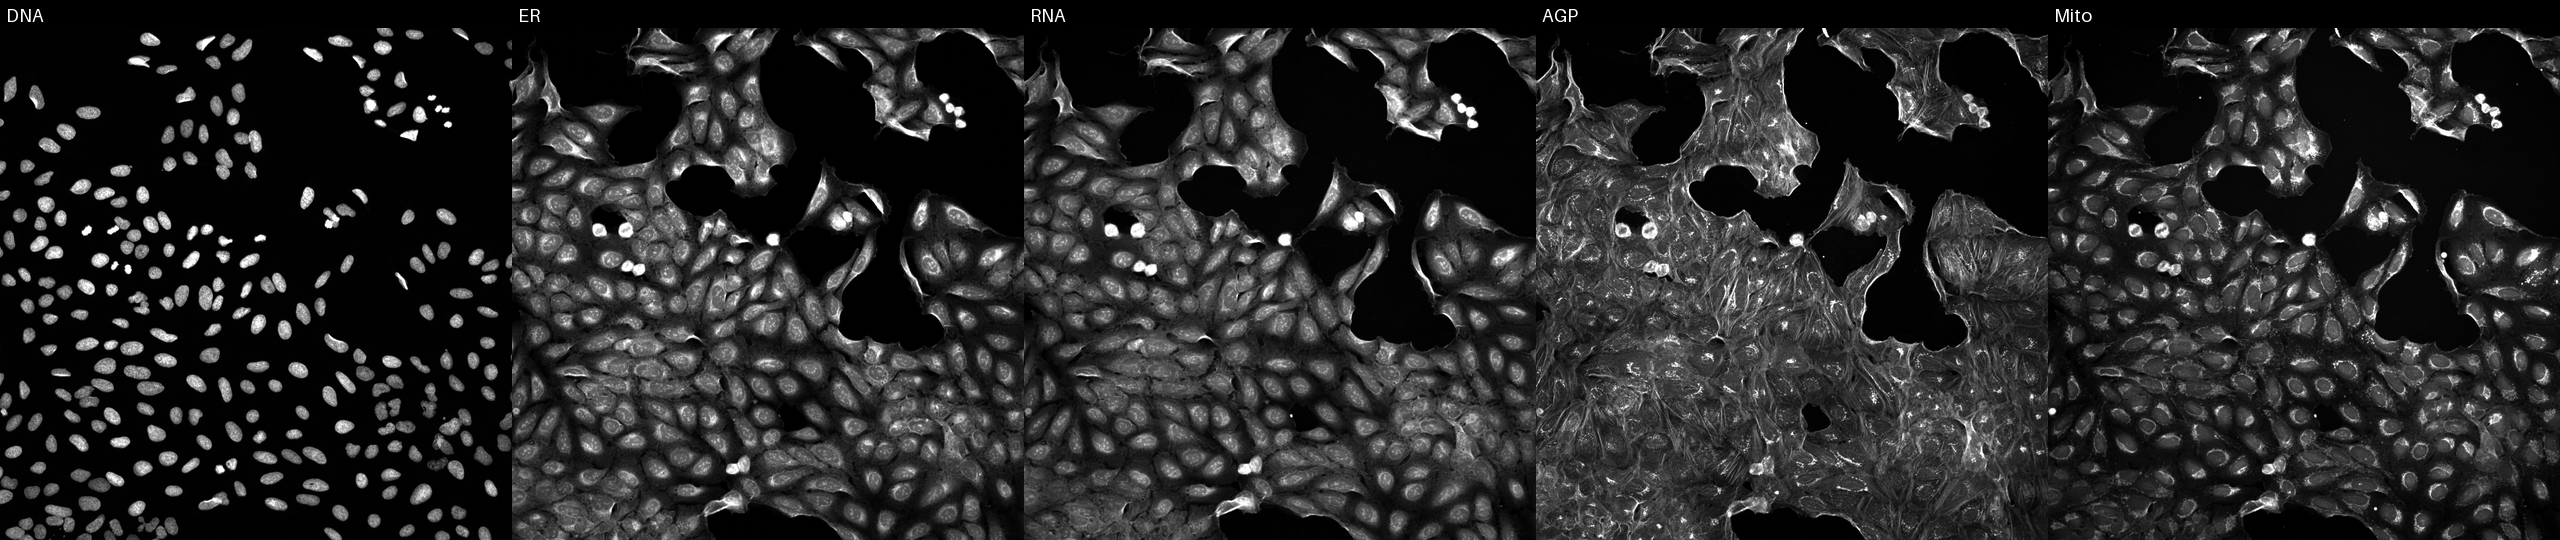
U2OS cells, Cell Painting assay, treated with a small-molecule compound (JUMP id JCP2022_087444). Panels show, left to right, Hoechst 33342, concanavalin A, SYTO 14, phalloidin and WGA, MitoTracker. Each panel is percentile-stretched 16-bit fluorescence.